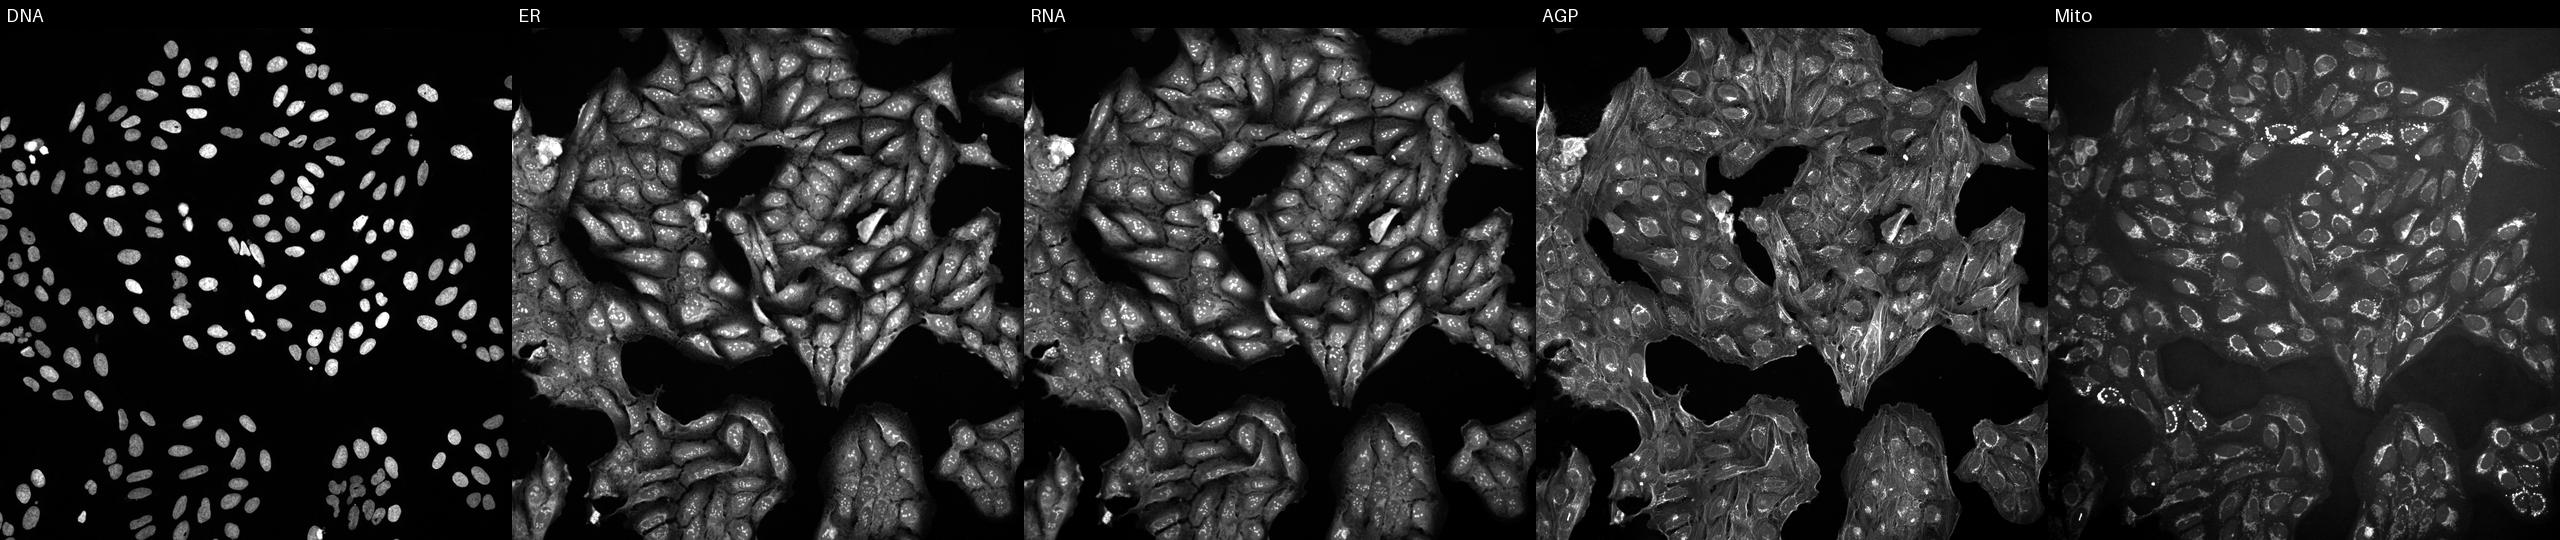
Channels (left→right): Hoechst 33342, concanavalin A, SYTO 14, phalloidin and WGA, MitoTracker. U2OS osteosarcoma cells exposed to DMSO alone as a negative control. Cell Painting assay, JUMP-CP dataset. Source 10, plate Dest210531-152149, well B02.